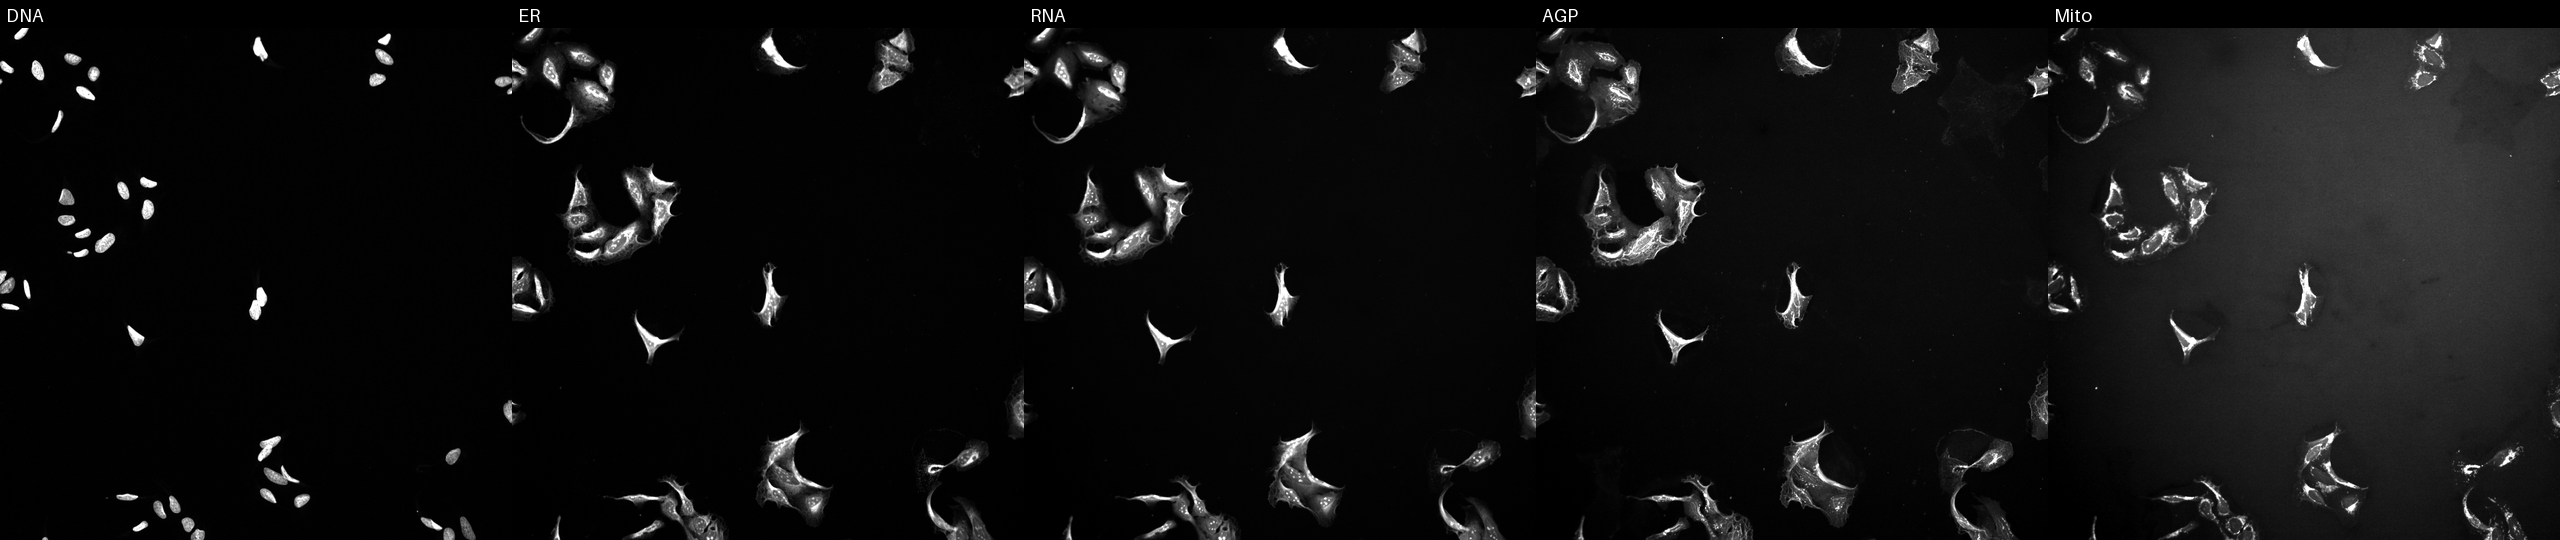
High-content fluorescence microscopy (Cell Painting). Cell line: U2OS. Perturbation: exposed to a small-molecule compound (InChIKey WYWHKKSPHMUBEB-UHFFFAOYSA-N). Panels show, left to right, Hoechst 33342, concanavalin A, SYTO 14, phalloidin and WGA, MitoTracker.